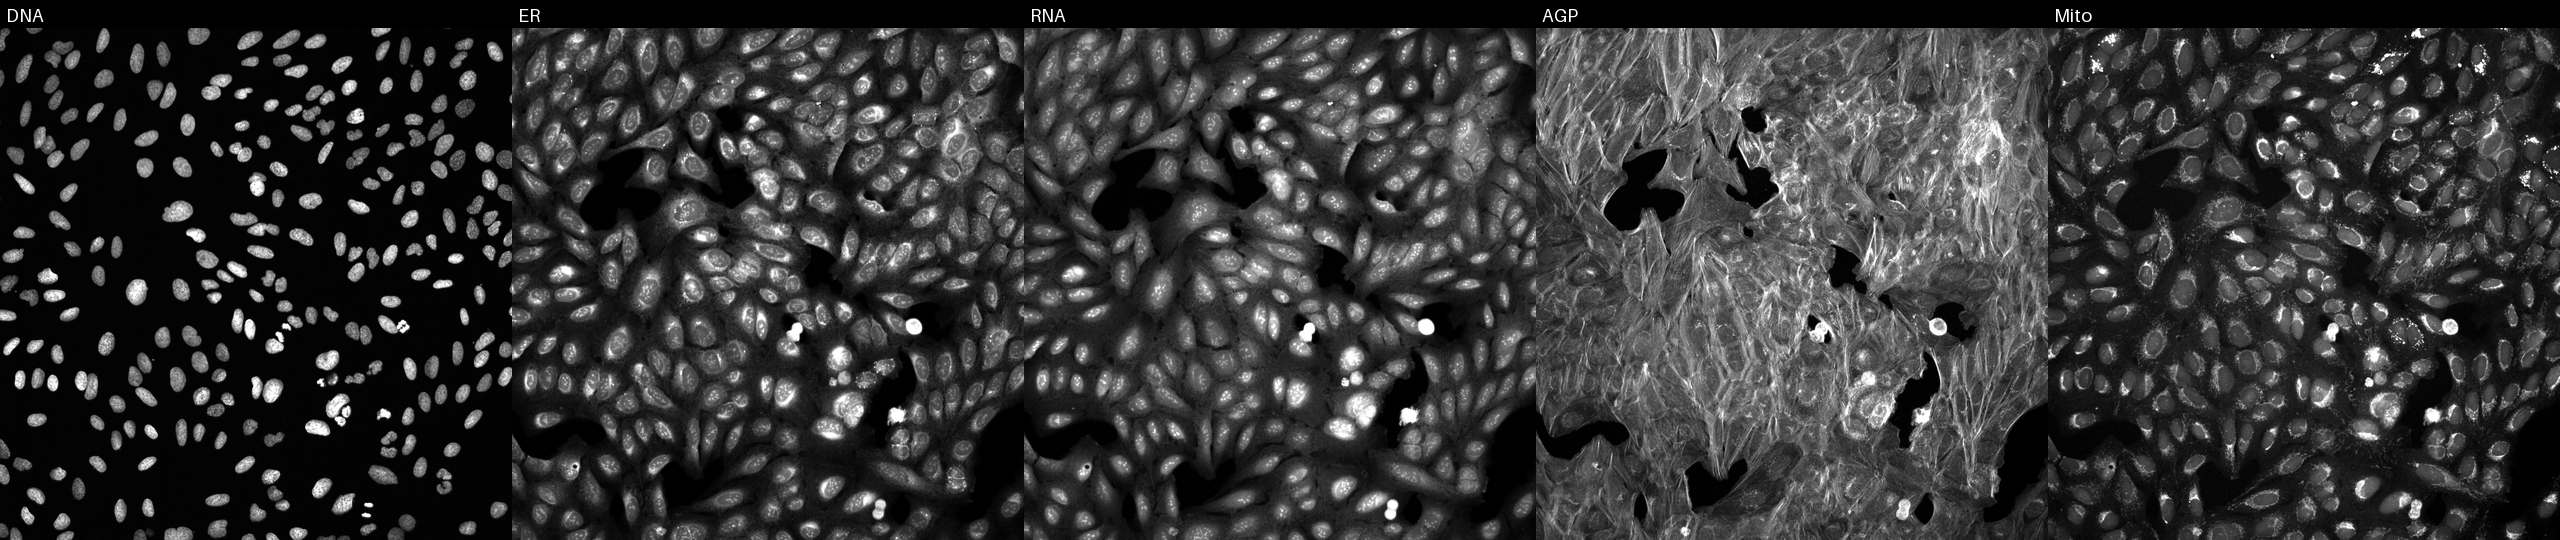
High-content fluorescence microscopy (Cell Painting). Cell line: U2OS. Perturbation: perturbed with a small-molecule compound (InChIKey JYLNVJYYQQXNEK-UHFFFAOYSA-N) [SMILES: NCC(CS(=O)(=O)O)c1ccc(Cl)cc1] (JUMP id JCP2022_042960). Panels show, left to right, DNA (nuclei); ER (endoplasmic reticulum); RNA (nucleoli and cytoplasmic RNA); AGP (actin cytoskeleton, Golgi, and plasma membrane); Mito (mitochondria).